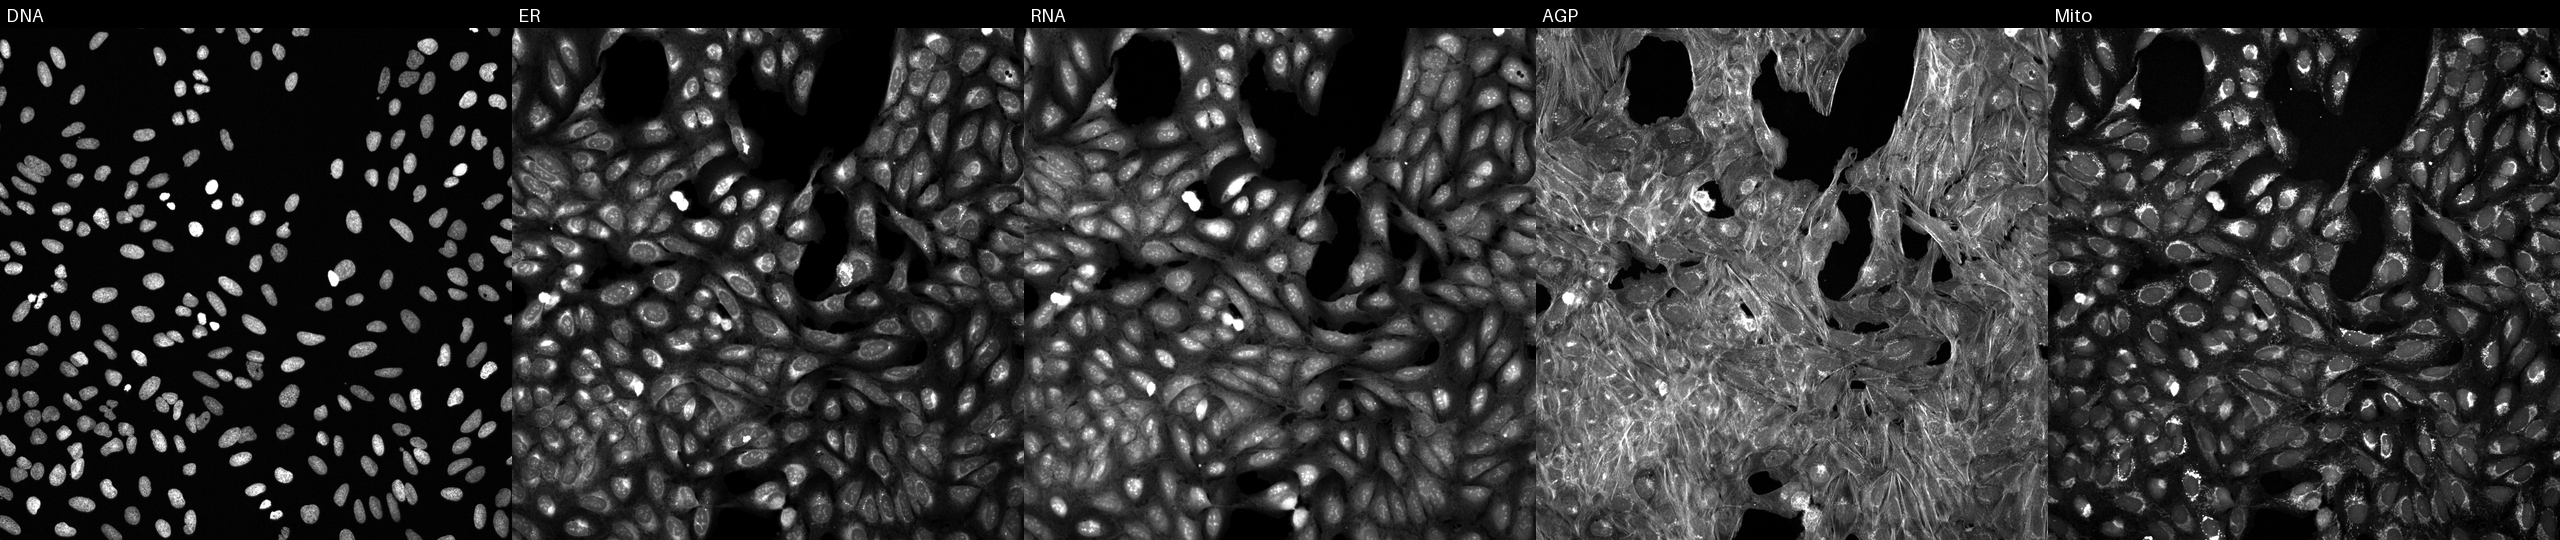
Five-channel Cell Painting image of U2OS cells treated with a small-molecule compound (InChIKey AZYDQCGCBQYFSE-UHFFFAOYSA-N) (JUMP id JCP2022_004940). Channels (left→right): DNA, ER, RNA, AGP, and Mito.